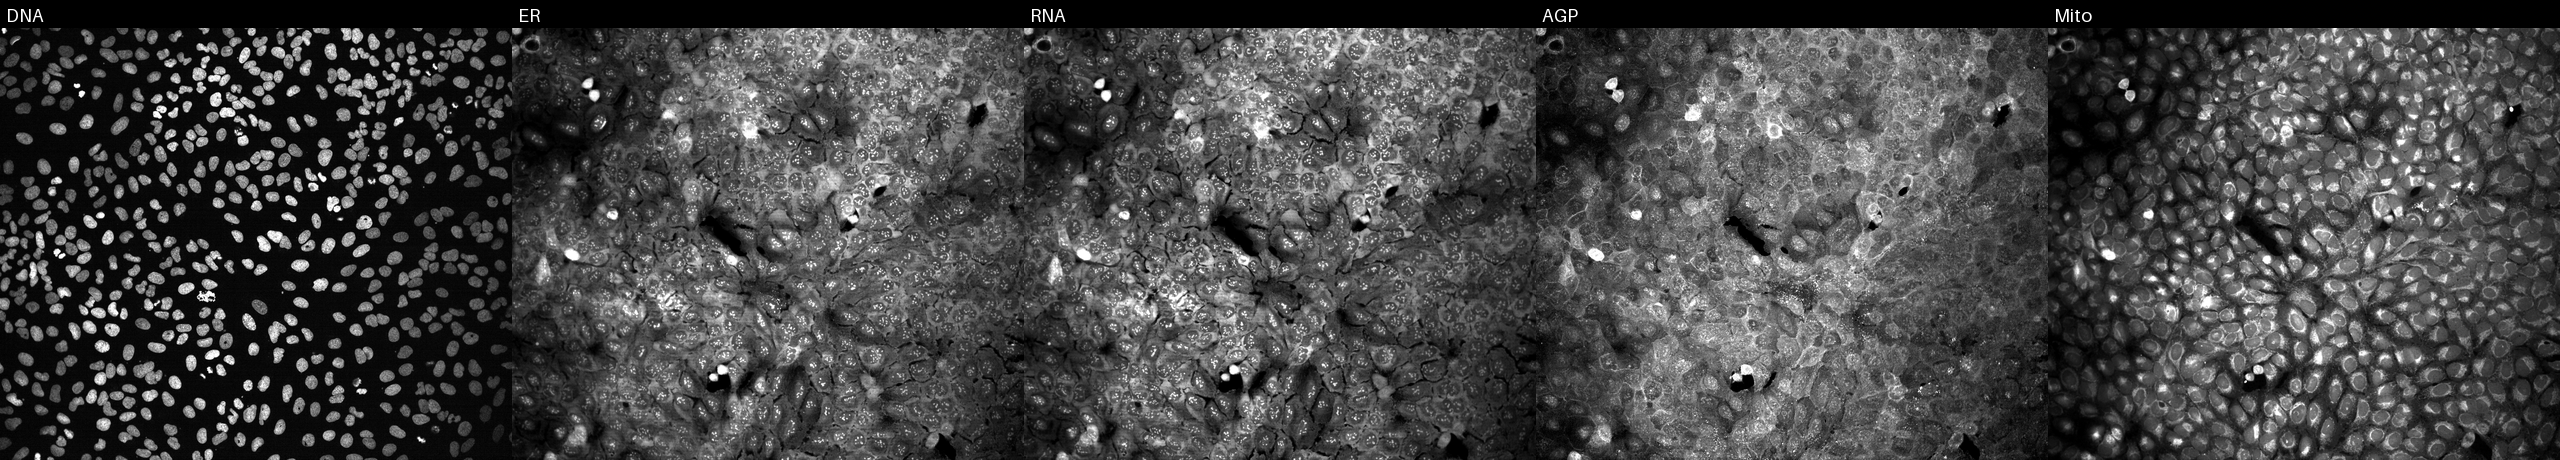
Channels (left→right): DNA (nuclei); ER (endoplasmic reticulum); RNA (nucleoli and cytoplasmic RNA); AGP (actin cytoskeleton, Golgi, and plasma membrane); Mito (mitochondria). U2OS osteosarcoma cells following CRISPR knockout of LIPG. Cell Painting assay, JUMP-CP dataset.